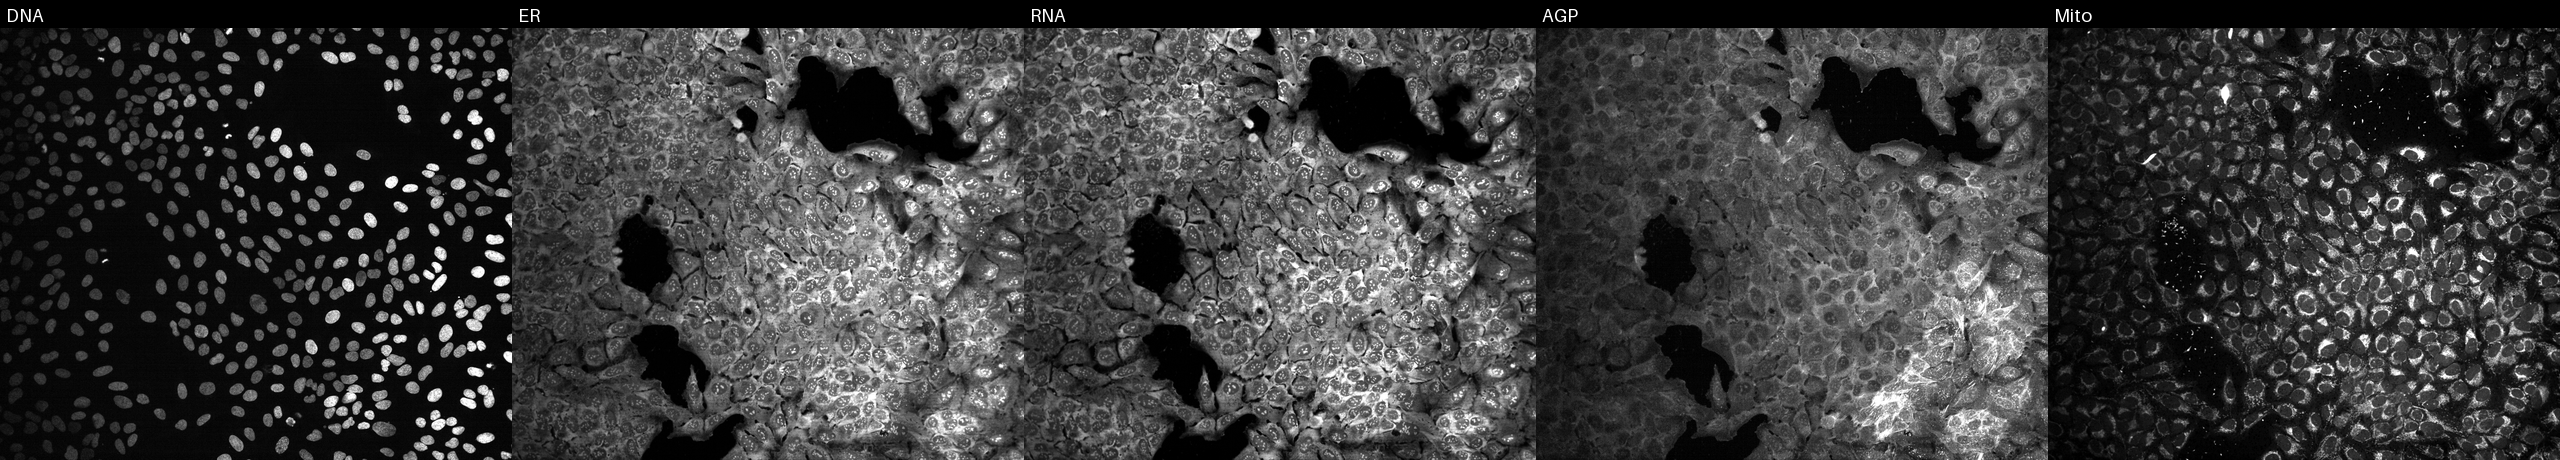
Five-channel Cell Painting image of U2OS cells exposed to the positive-control compound dexamethasone. Channels (left→right): DNA (nuclei); ER (endoplasmic reticulum); RNA (nucleoli and cytoplasmic RNA); AGP (actin cytoskeleton, Golgi, and plasma membrane); Mito (mitochondria).